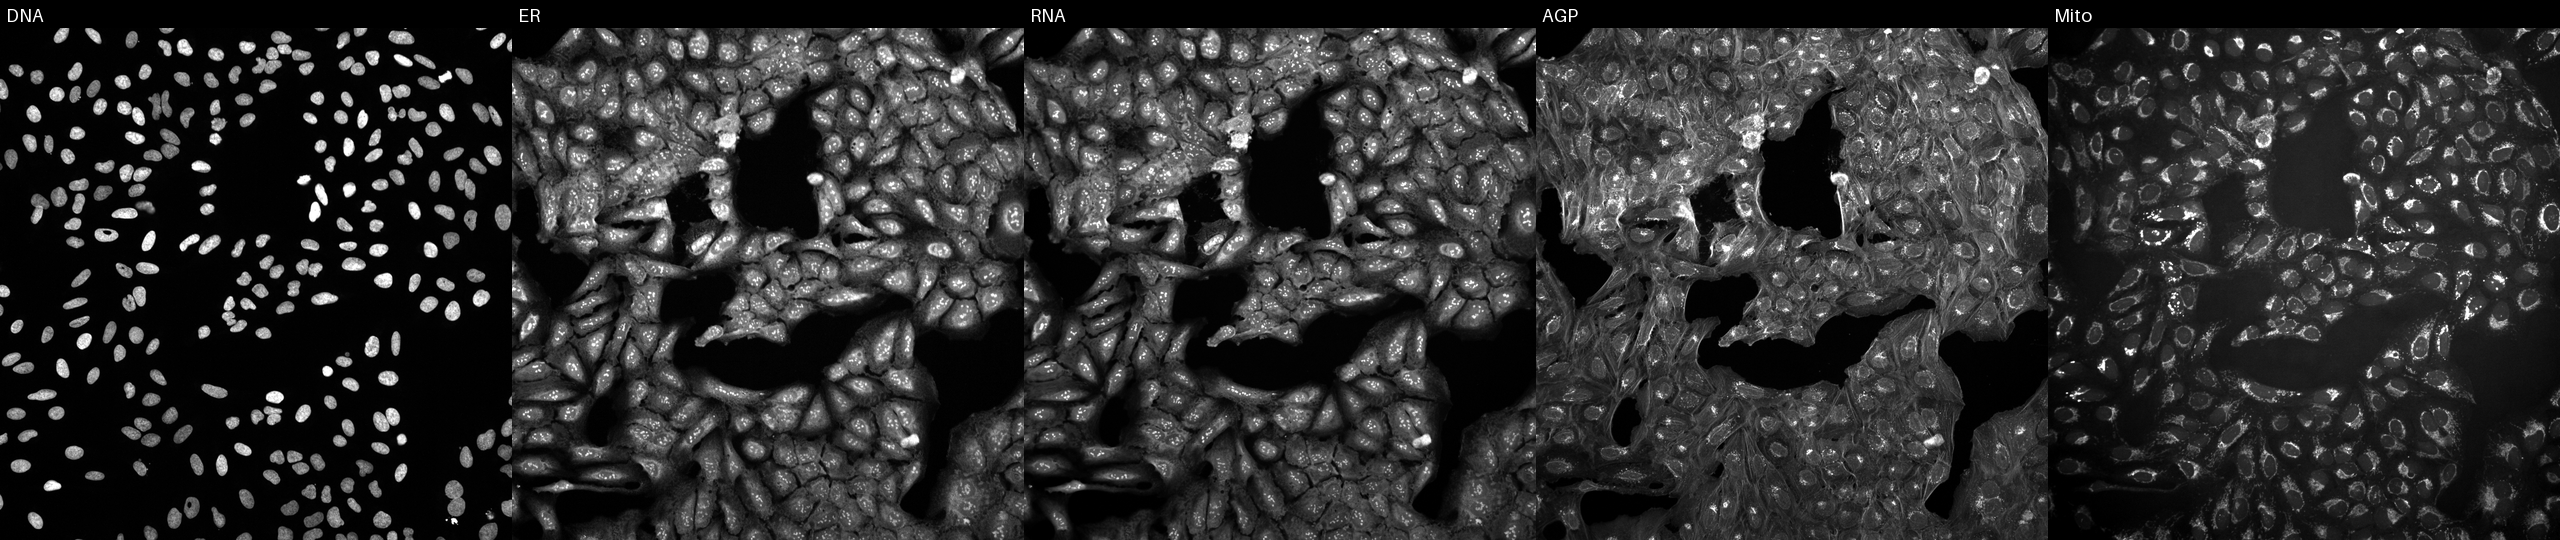
Five-channel Cell Painting image of U2OS cells in an empty control well (no perturbation). Panels show, left to right, DNA (nuclei); ER (endoplasmic reticulum); RNA (nucleoli and cytoplasmic RNA); AGP (actin cytoskeleton, Golgi, and plasma membrane); Mito (mitochondria).